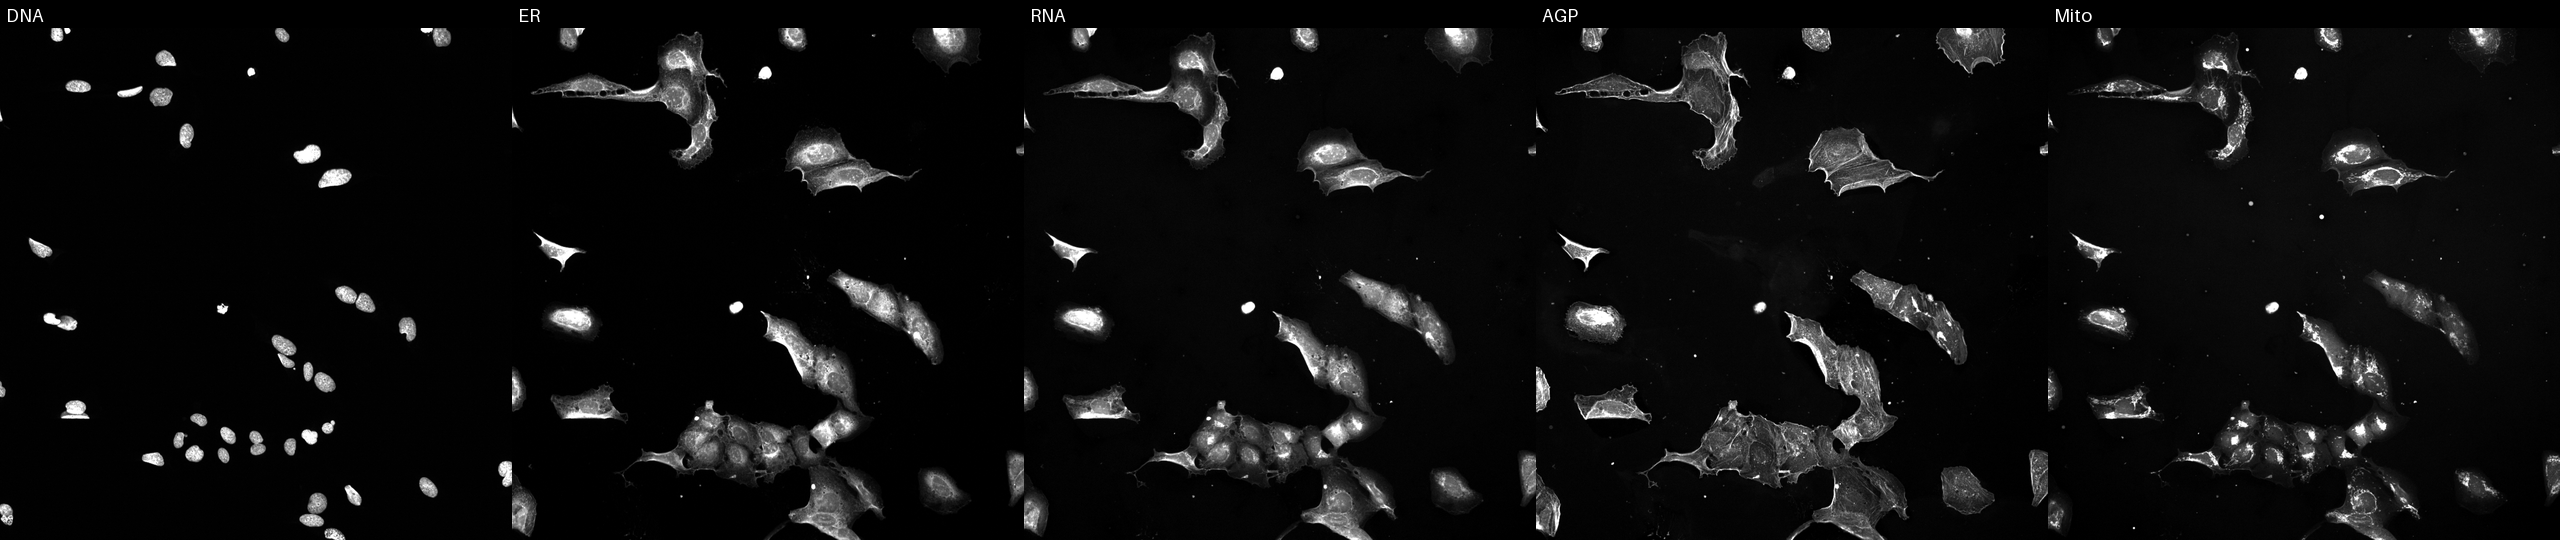
U2OS cells, Cell Painting assay, perturbed with a small-molecule compound (InChIKey HGMSUJCQIUFZBJ-UHFFFAOYSA-N) [SMILES: COC1=CC(C)=Cc2c(O)c(cc(O)c2OC)NC(=O)C(C)CC=CC(OC)C(OC(N)=O)C(C)=CC(C)C1O]. The five panels, left to right, show DNA (nuclei); ER (endoplasmic reticulum); RNA (nucleoli and cytoplasmic RNA); AGP (actin cytoskeleton, Golgi, and plasma membrane); Mito (mitochondria). Each panel is percentile-stretched 16-bit fluorescence.